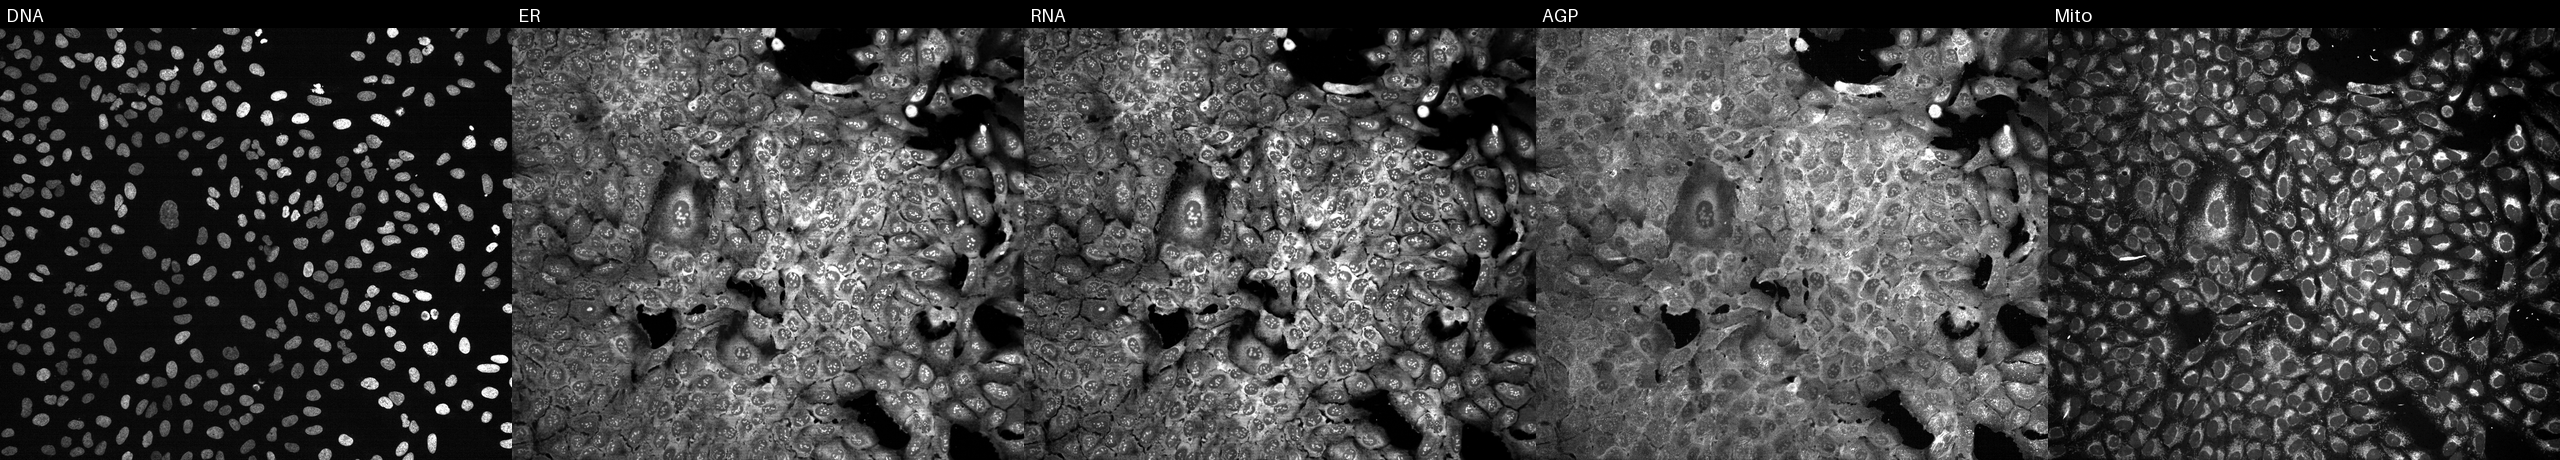
Five-channel Cell Painting image of U2OS cells following CRISPR knockout of EREG (JUMP id JCP2022_802171). The five panels, left to right, show DNA (nuclei); ER (endoplasmic reticulum); RNA (nucleoli and cytoplasmic RNA); AGP (actin cytoskeleton, Golgi, and plasma membrane); Mito (mitochondria). Source 13, plate CP-CC9-R3-01, well K06.